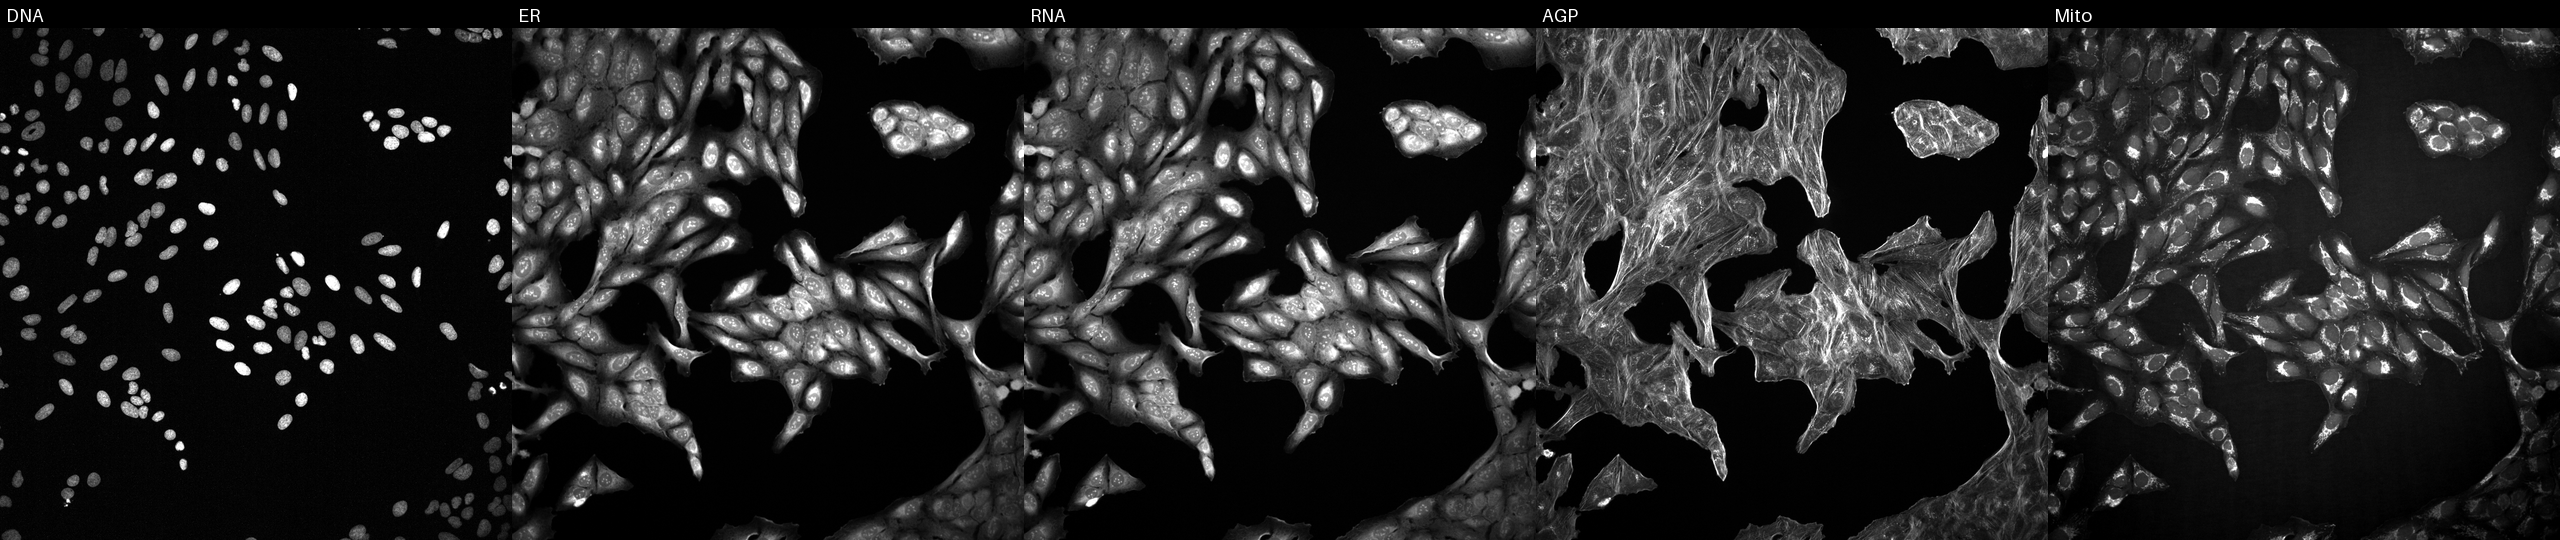
High-content fluorescence microscopy (Cell Painting). Cell line: U2OS. Perturbation: treated with a small-molecule compound (InChIKey VMRXGKBXHCZWSY-UHFFFAOYSA-N) [SMILES: O=C(Nc1ccccc1)c1cc2nc(C(F)F)cc(C(F)F)n2n1]. The five panels, left to right, show Hoechst 33342, concanavalin A, SYTO 14, phalloidin and WGA, MitoTracker. Source 2, plate 1053601756, well K19.